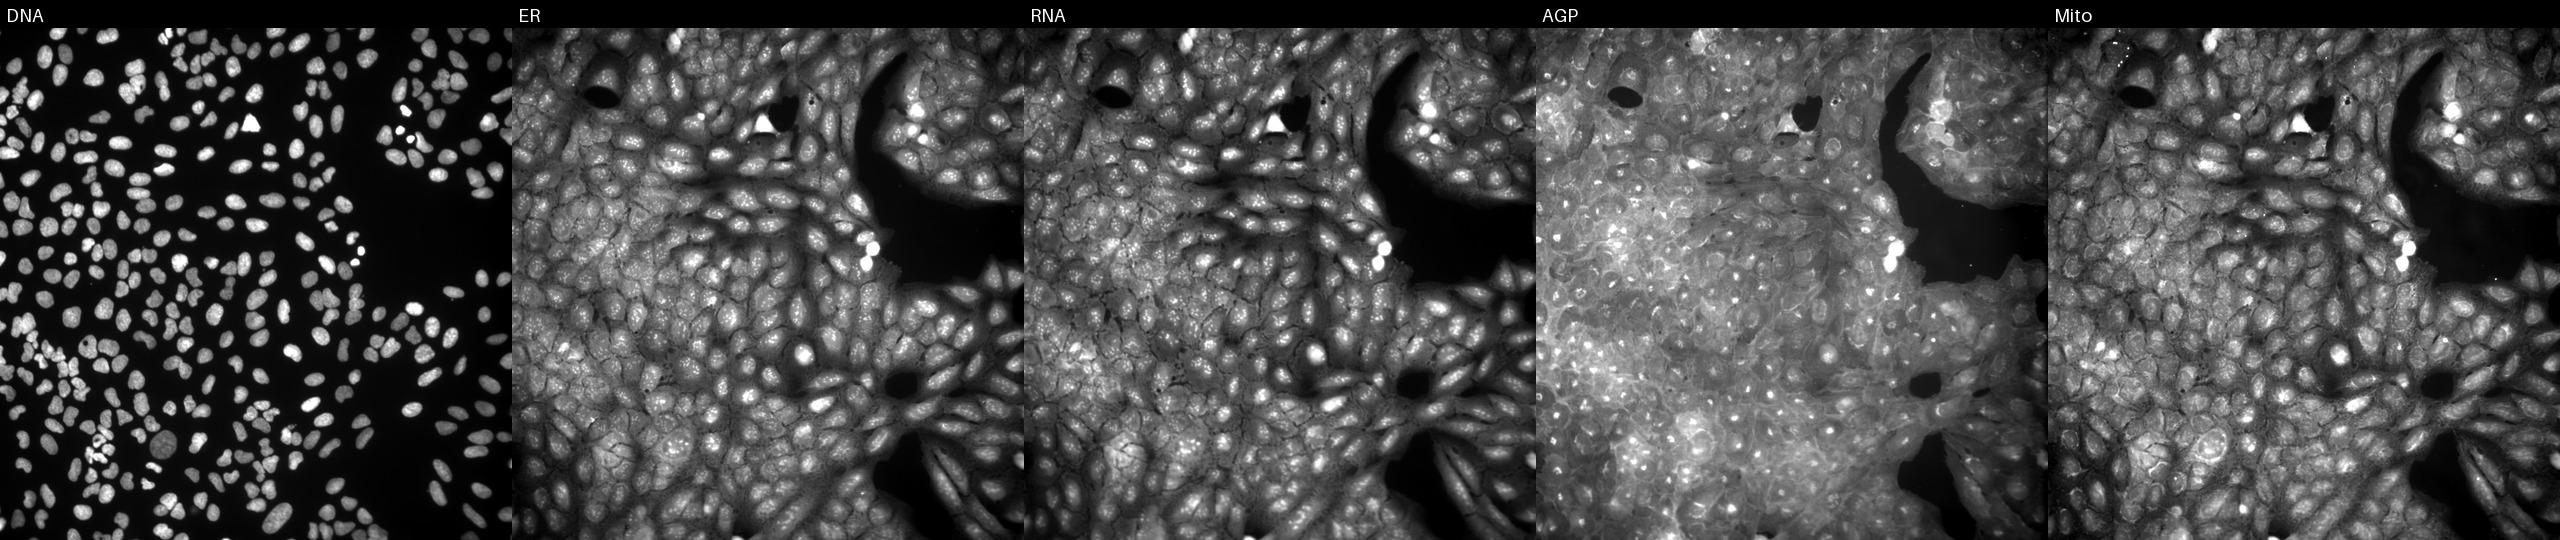
High-content fluorescence microscopy (Cell Painting). Cell line: U2OS. Perturbation: treated with a small-molecule compound (InChIKey LOXVWIQDQQXLKB-UHFFFAOYSA-N). Panels show, left to right, Hoechst 33342, concanavalin A, SYTO 14, phalloidin and WGA, MitoTracker.